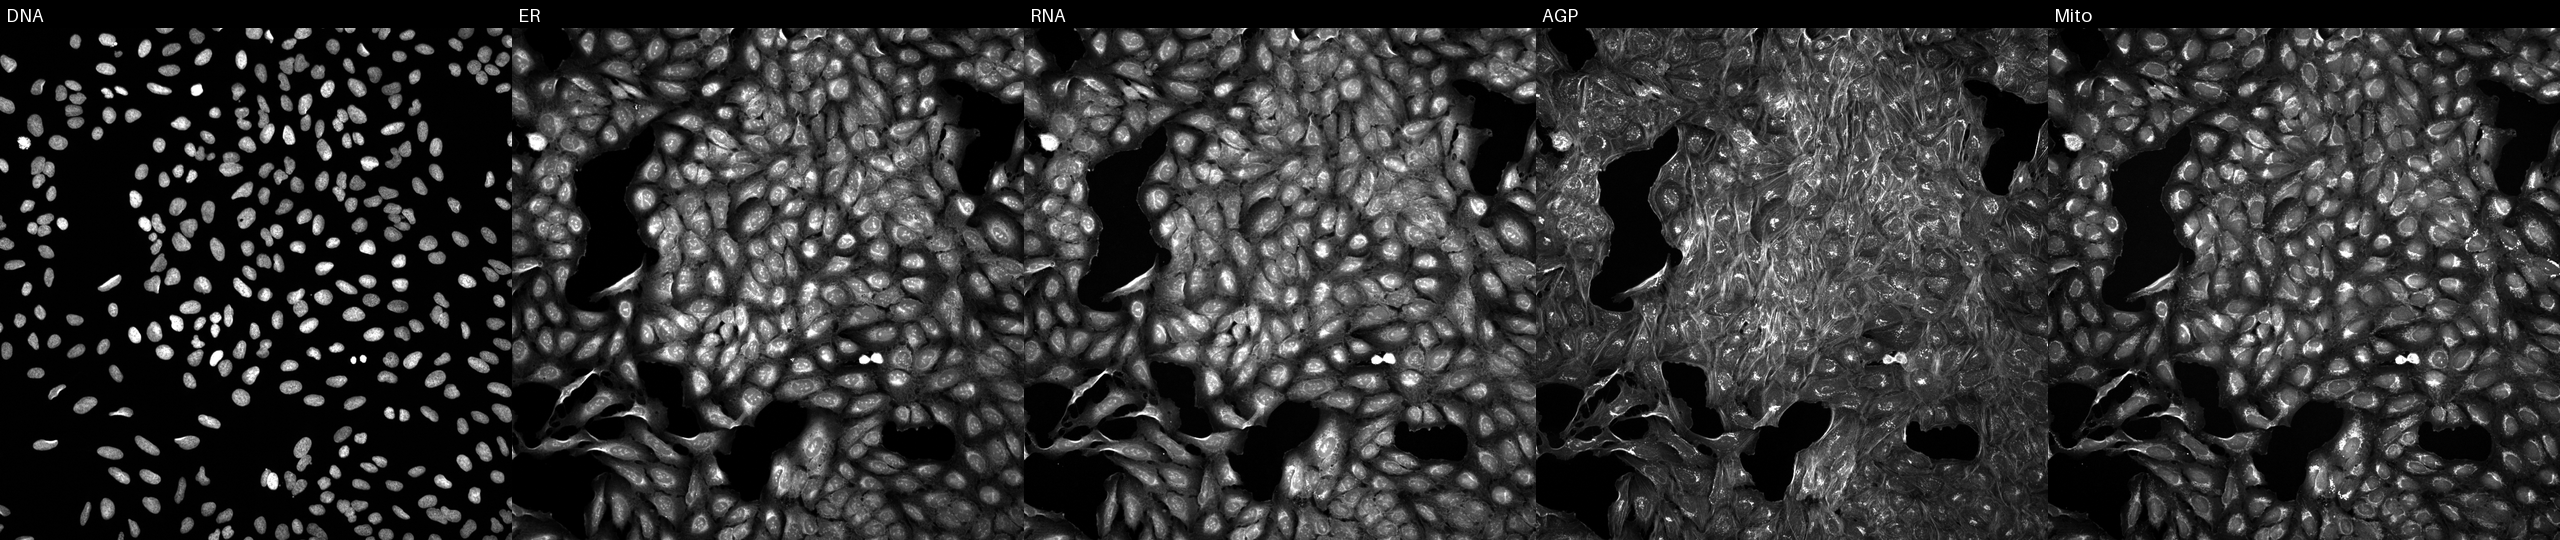
U2OS cells, Cell Painting assay, treated with a small-molecule compound [SMILES: O=C(CCCc1ccccc1)NCC1CCCCC(=O)N1] (JUMP id JCP2022_015816). Panels show, left to right, DNA (nuclei); ER (endoplasmic reticulum); RNA (nucleoli and cytoplasmic RNA); AGP (actin cytoskeleton, Golgi, and plasma membrane); Mito (mitochondria). Each panel is percentile-stretched 16-bit fluorescence.